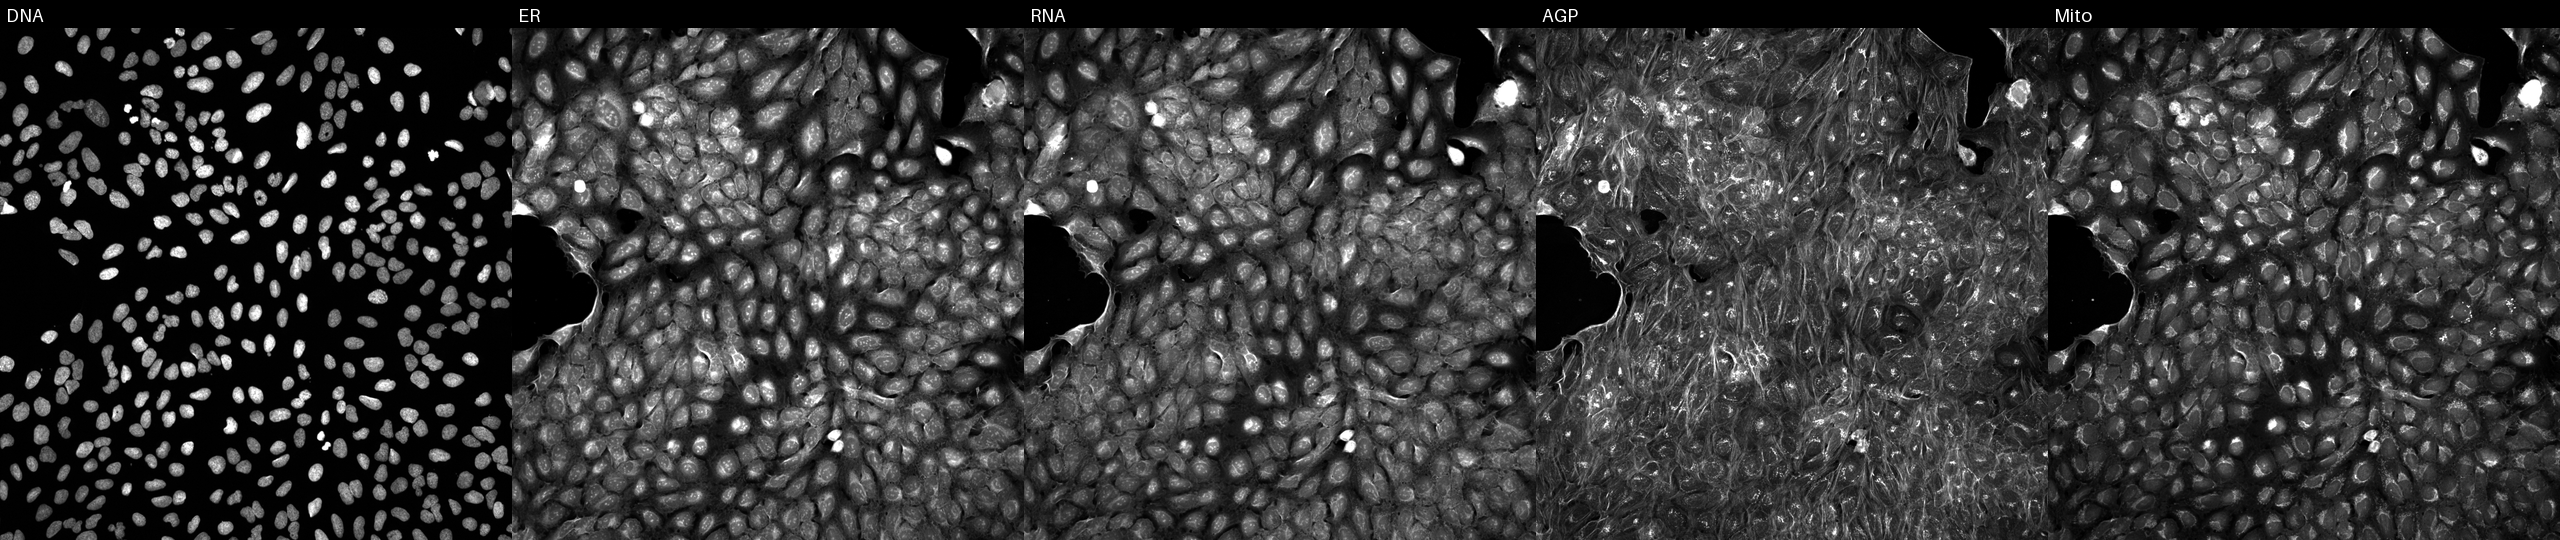
Five-channel Cell Painting image of U2OS cells exposed to a small-molecule compound (InChIKey FCXYQLHDTVAAGD-UHFFFAOYSA-N) [SMILES: CC1CCCCN1c1cc(C(=O)N2CCCC(C(N)=O)C2)ccn1]. Panels show, left to right, DNA, ER, RNA, AGP, and Mito.